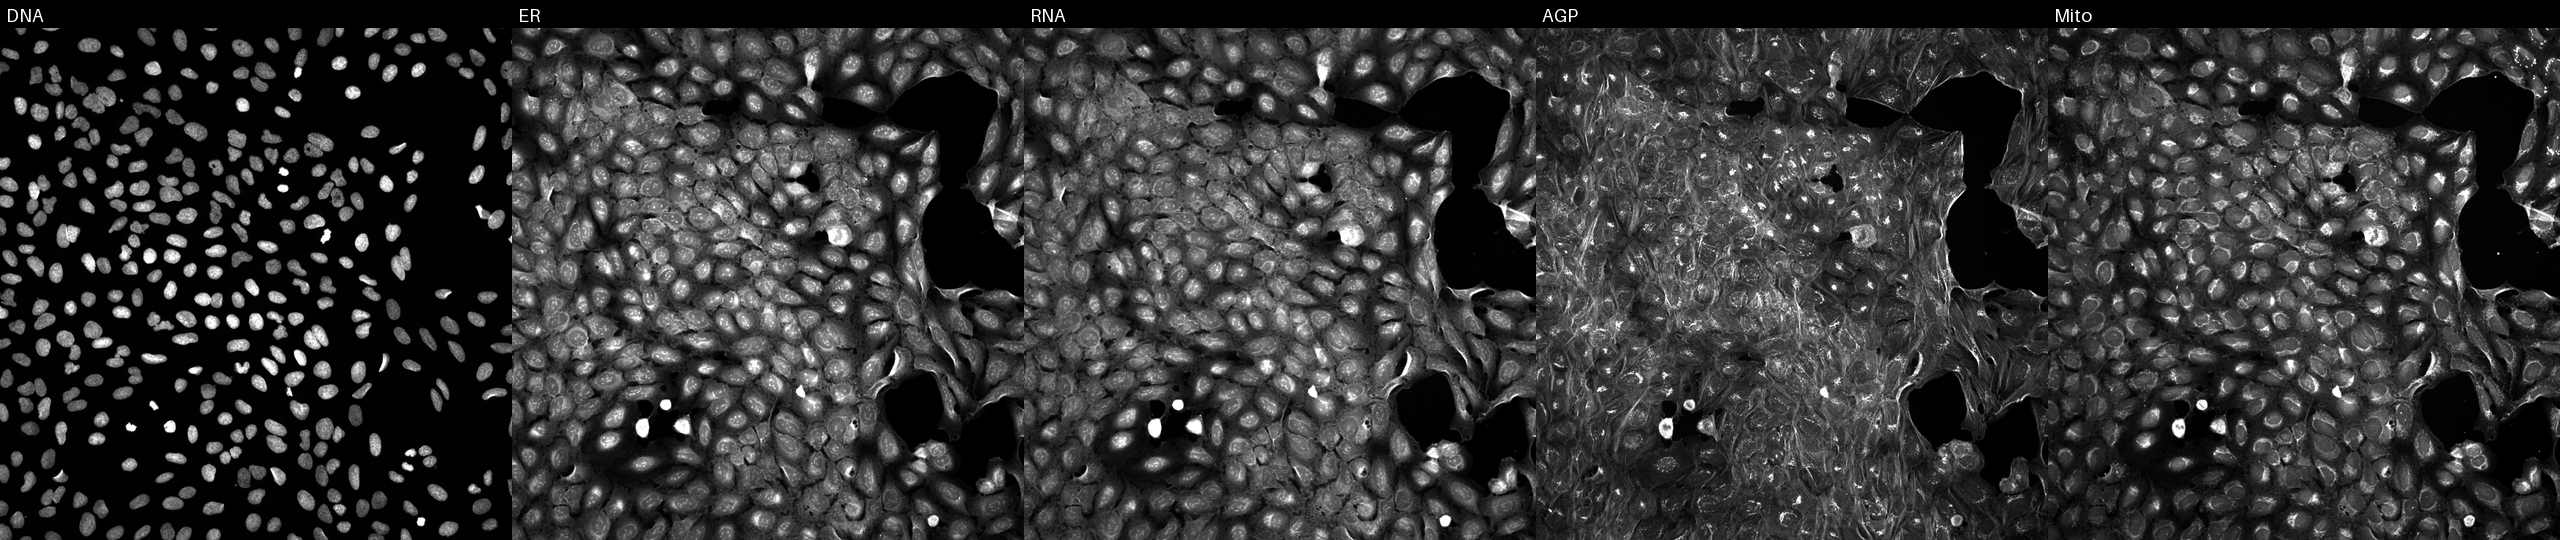
U2OS cells, Cell Painting assay, treated with a small-molecule compound [SMILES: CCOc1ccc(-c2nc(C(=O)N3CCN(Cc4cc(C)no4)CC3)cs2)cc1] (JUMP id JCP2022_051507). Channels (left→right): Hoechst 33342, concanavalin A, SYTO 14, phalloidin and WGA, MitoTracker. Each panel is percentile-stretched 16-bit fluorescence. Source 5, plate APTJUM105, well C15.